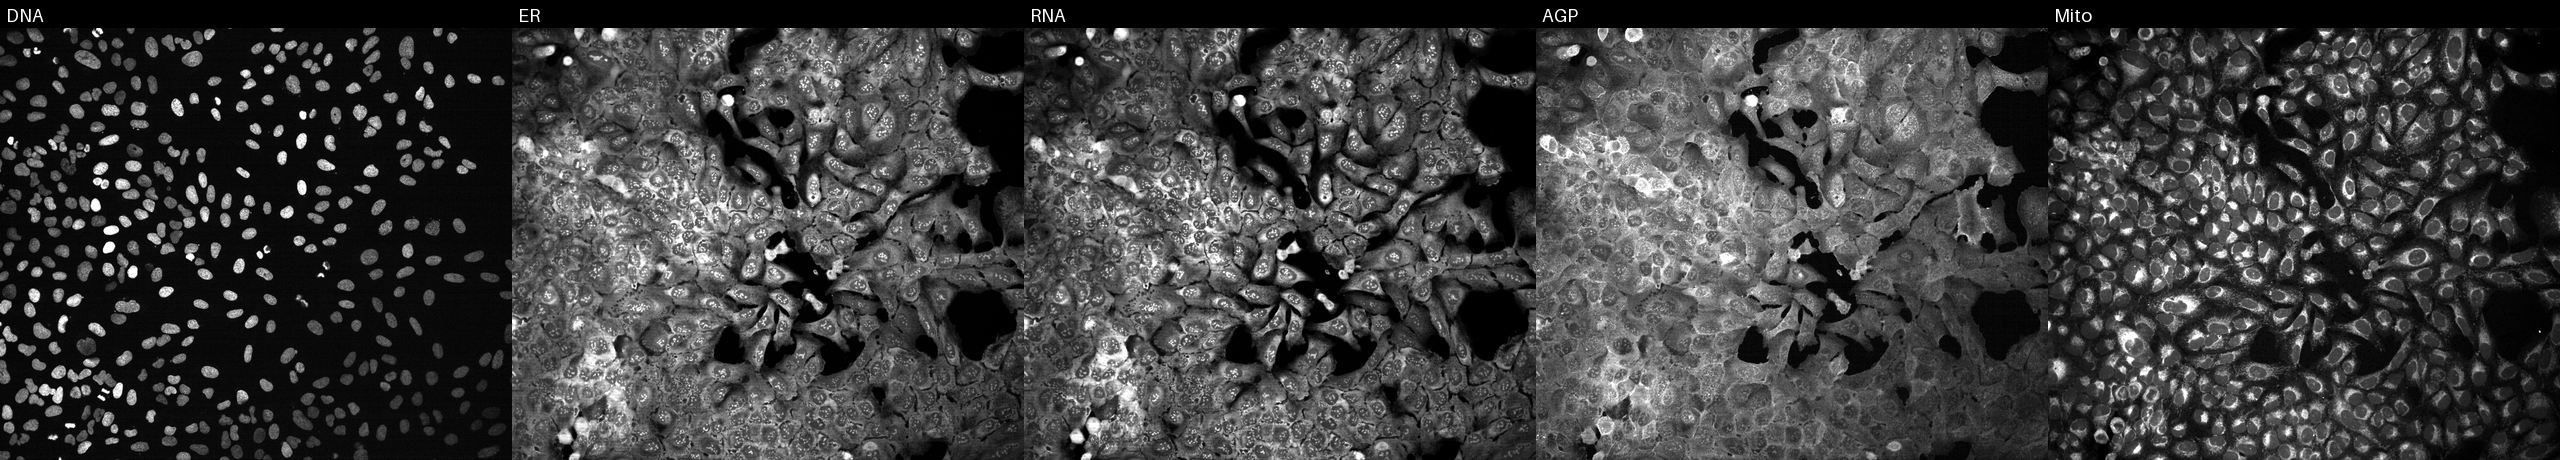
U2OS cells, Cell Painting assay, with SLC17A1 knocked out by CRISPR (JUMP id JCP2022_806394). Panels show, left to right, Hoechst 33342, concanavalin A, SYTO 14, phalloidin and WGA, MitoTracker. Each panel is percentile-stretched 16-bit fluorescence. Source 13, plate CP-CC9-R3-02, well N21.